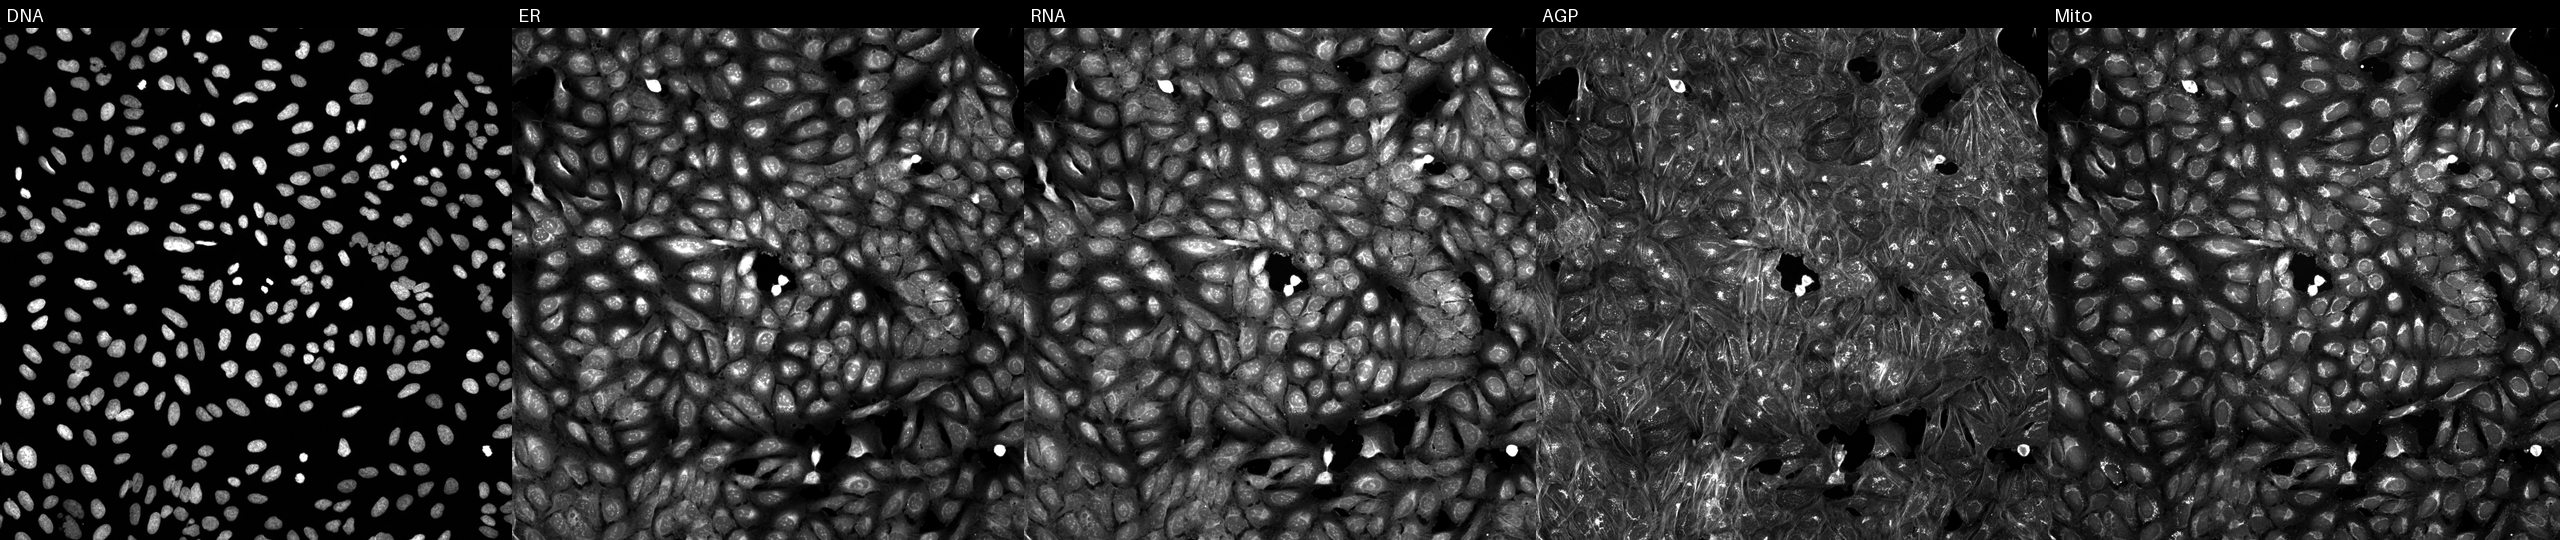
High-content fluorescence microscopy (Cell Painting). Cell line: U2OS. Perturbation: treated with a small-molecule compound (InChIKey GLCOUVFIVZCOHO-UHFFFAOYSA-N) [SMILES: CC1(C)Cc2cccc(OCC(=O)N(Cc3ccccc3)c3ccccn3)c2O1] (JUMP id JCP2022_026196). Panels show, left to right, Hoechst 33342, concanavalin A, SYTO 14, phalloidin and WGA, MitoTracker. Source 5, plate APTJUM105, well D07.